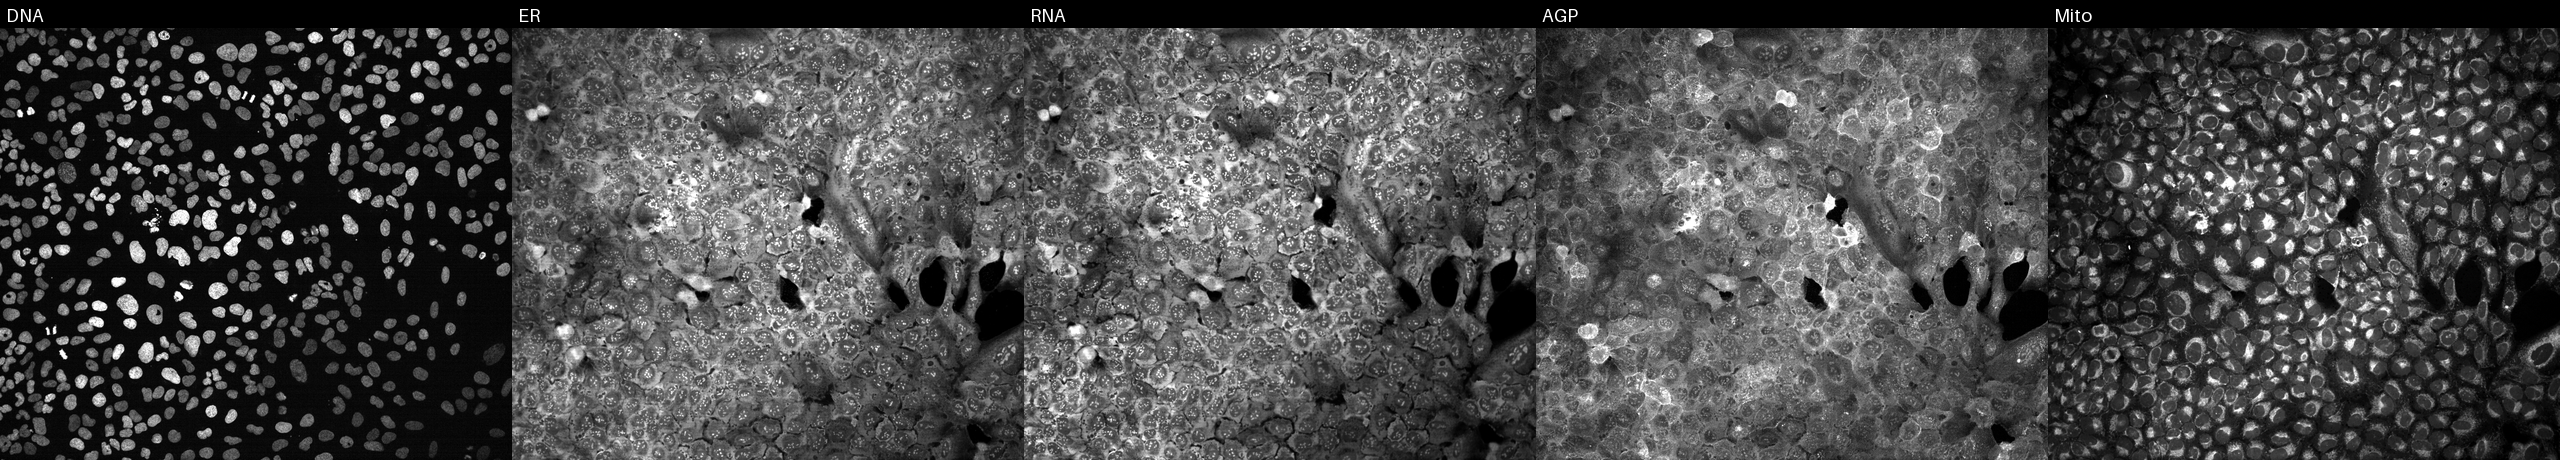
Five-channel Cell Painting image of U2OS cells with SLCO4A1 knocked out by CRISPR. From left to right: Hoechst 33342, concanavalin A, SYTO 14, phalloidin and WGA, MitoTracker.